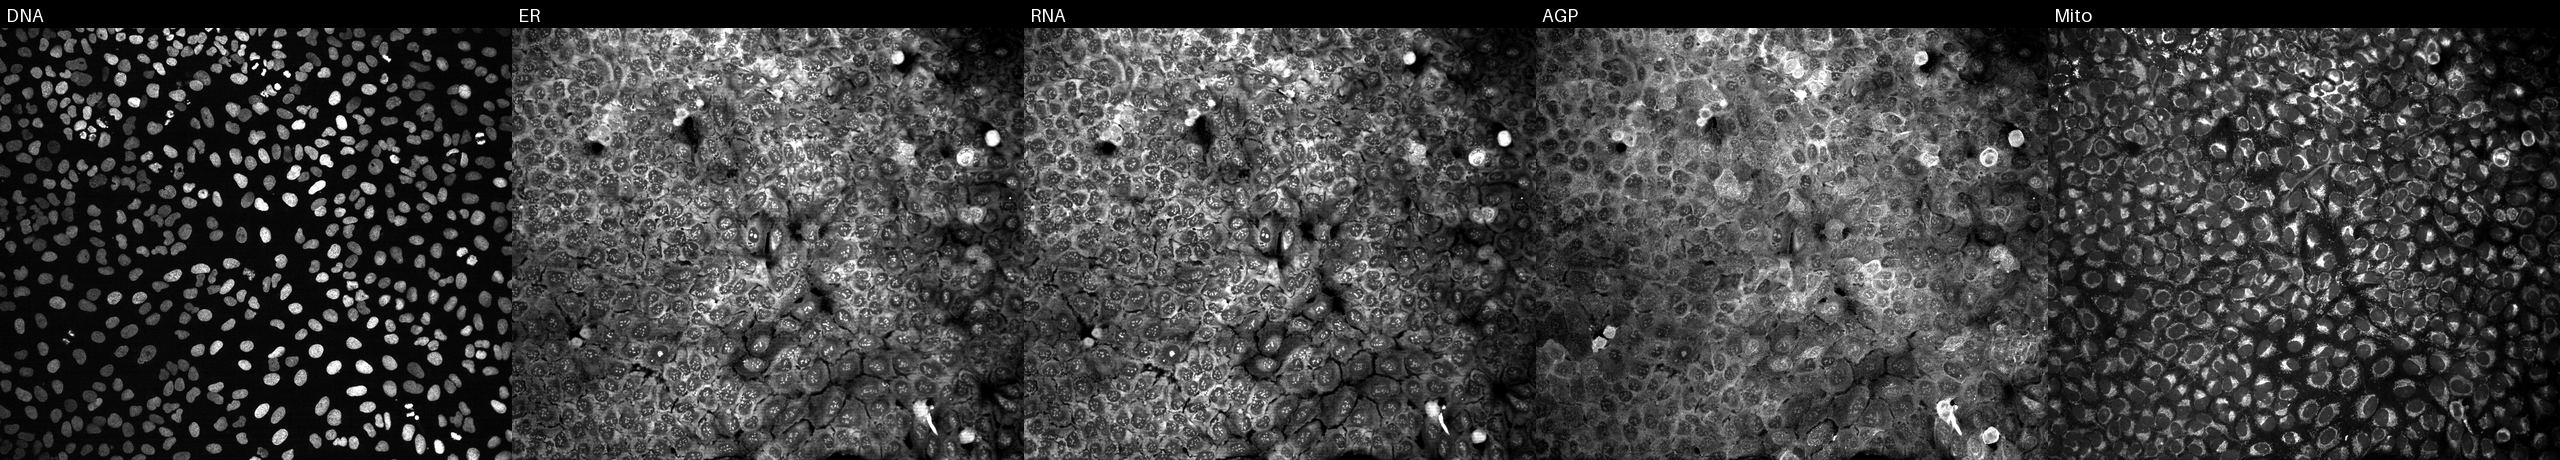
U2OS cells, Cell Painting assay, following CRISPR knockout of GABARAPL2. The five panels, left to right, show Hoechst 33342, concanavalin A, SYTO 14, phalloidin and WGA, MitoTracker. Each panel is percentile-stretched 16-bit fluorescence. Source 13, plate CP-CC9-R3-01, well P03.